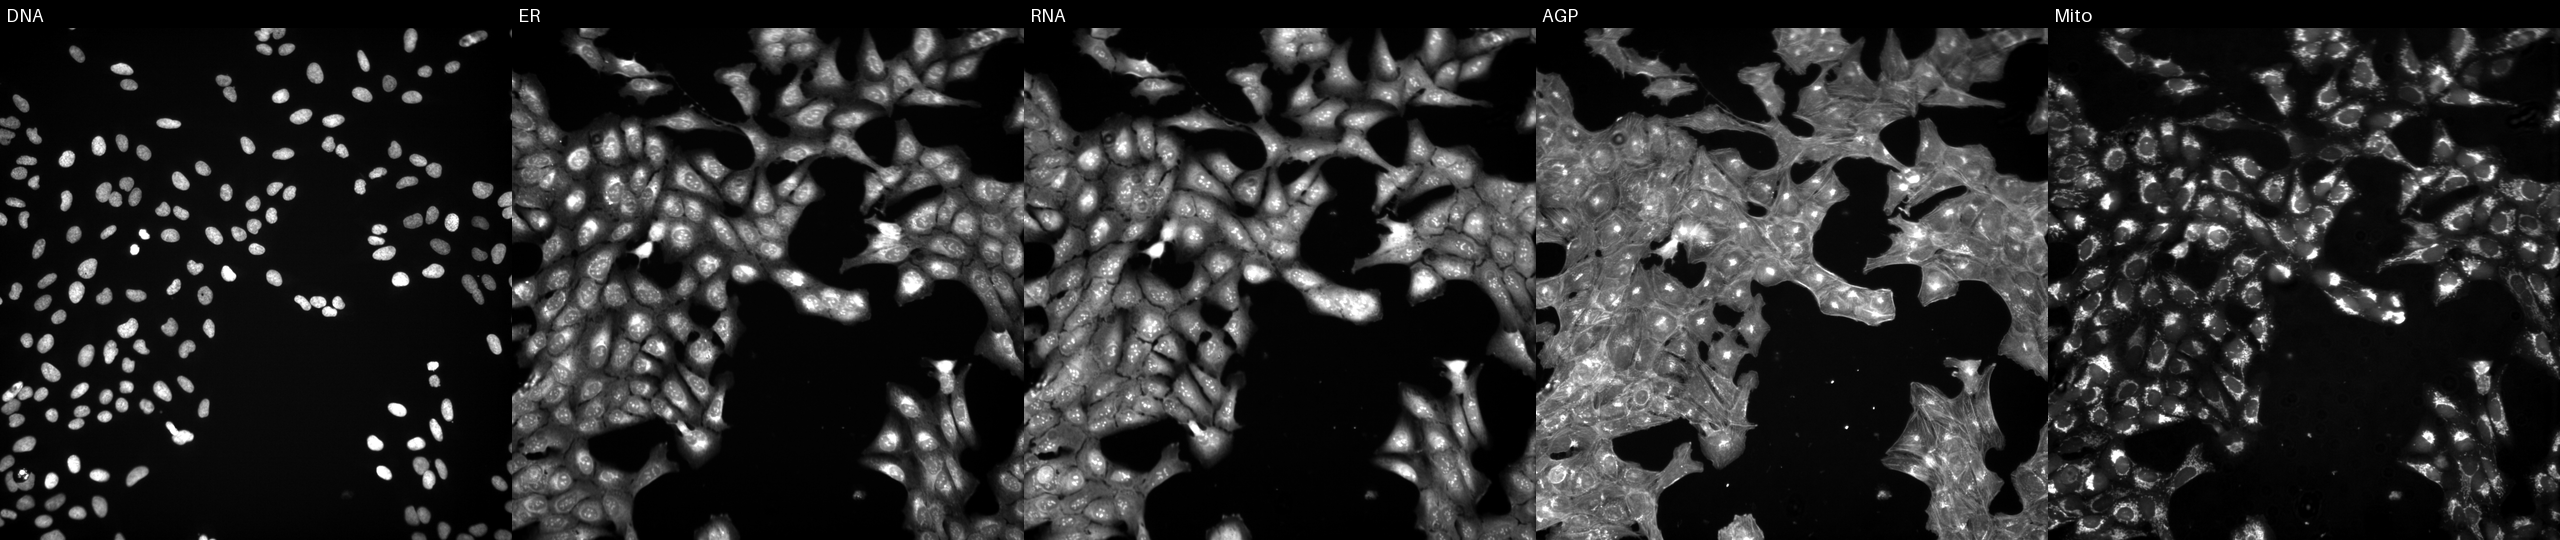
JUMP Cell Painting — TARGET2 plate. U2OS cells perturbed with a small-molecule compound (InChIKey JZFPYUNJRRFVQU-UHFFFAOYSA-N). Panels show, left to right, DNA, ER, RNA, AGP, and Mito.